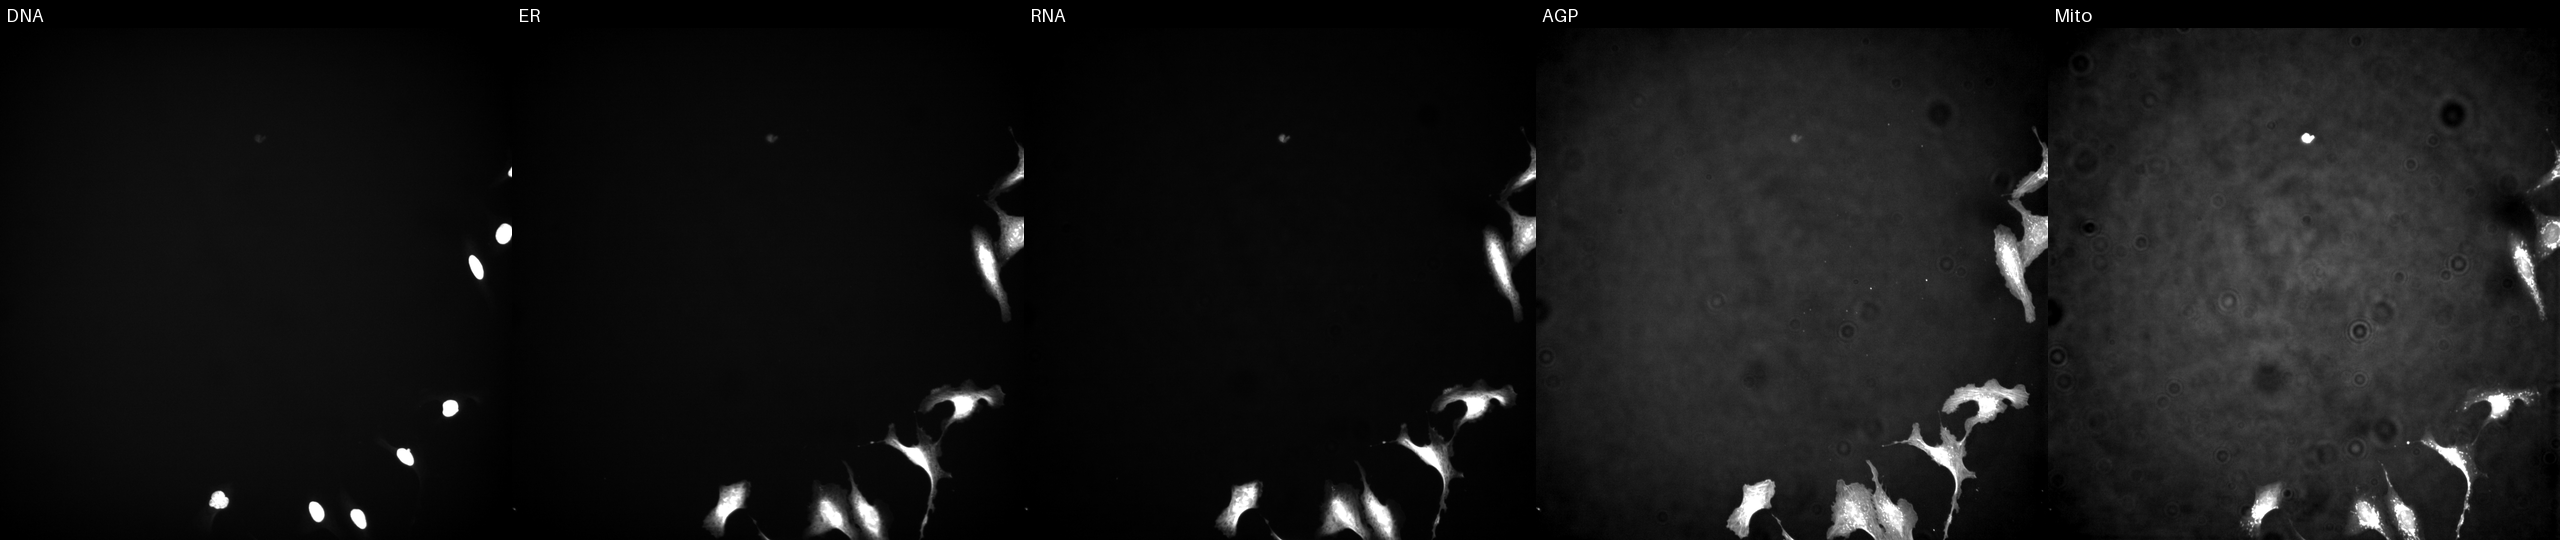
From left to right: DNA, ER, RNA, AGP, and Mito. U2OS osteosarcoma cells expressing LUCIFERASE (ORF negative control) (JUMP id JCP2022_915130). Cell Painting assay, JUMP-CP dataset.